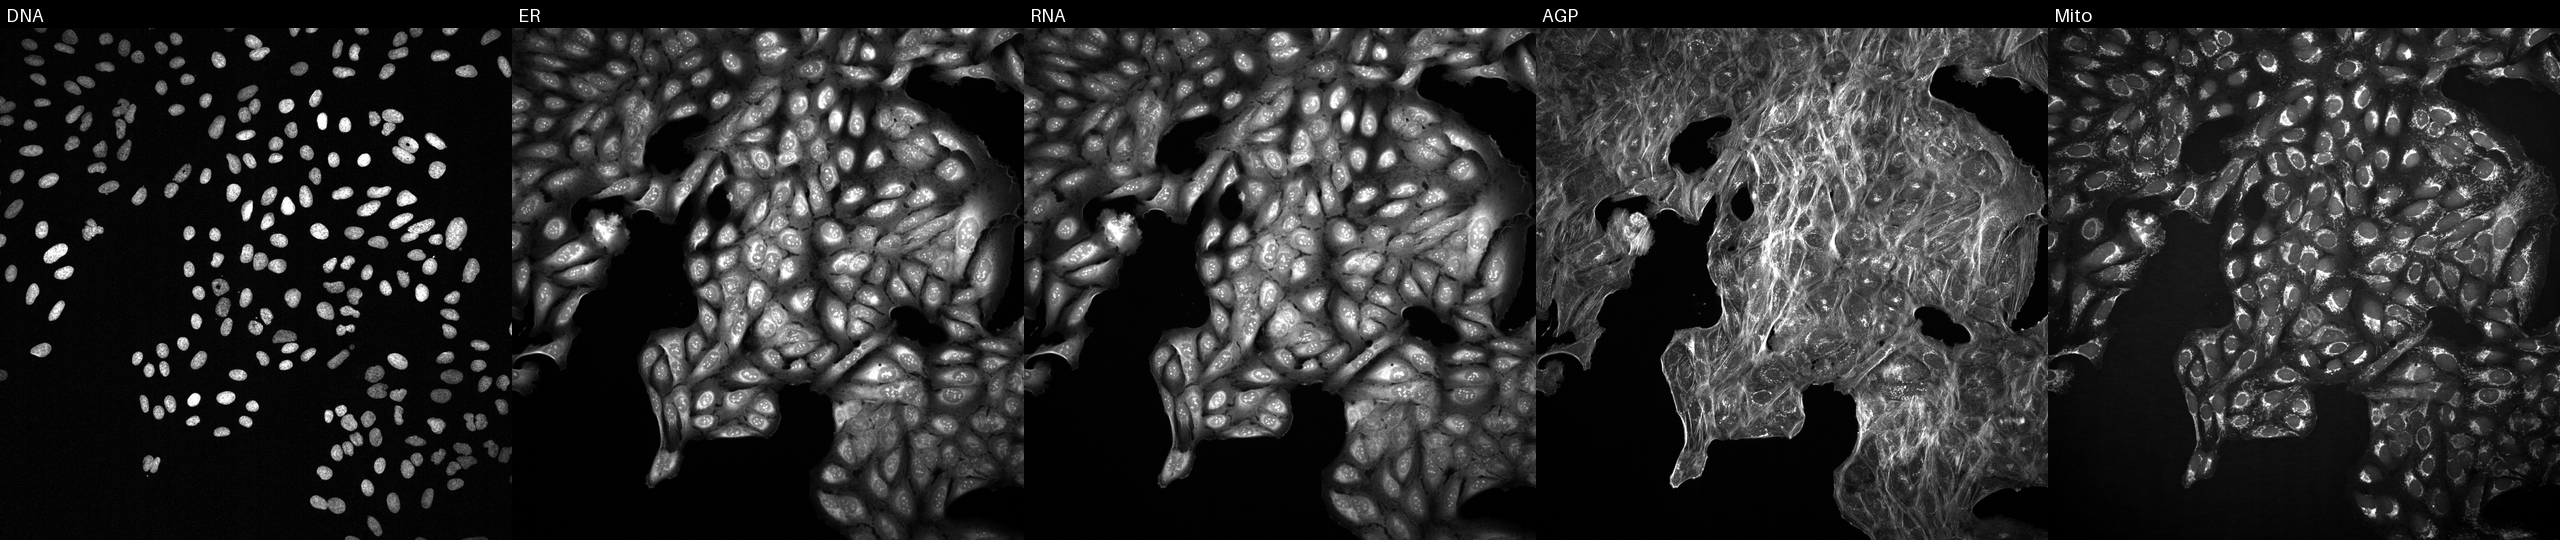
This image strip shows the five Cell Painting channels for a single field of U2OS cells exposed to a small-molecule compound (InChIKey CQMKJKYGDYYWTQ-UHFFFAOYSA-N) (JUMP id JCP2022_012835). Panels show, left to right, DNA (nuclei); ER (endoplasmic reticulum); RNA (nucleoli and cytoplasmic RNA); AGP (actin cytoskeleton, Golgi, and plasma membrane); Mito (mitochondria).